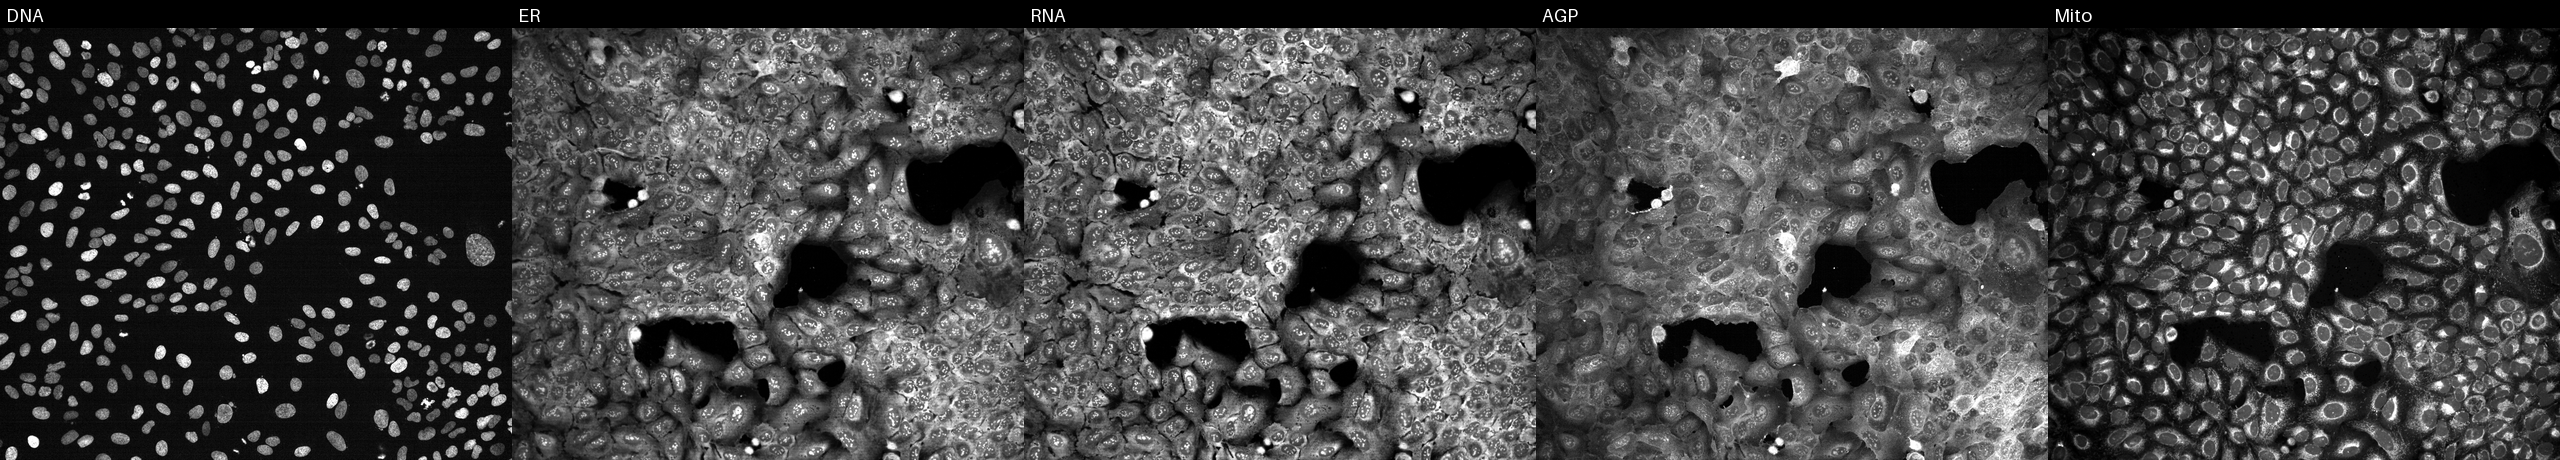
JUMP Cell Painting — CRISPR plate. U2OS cells CRISPR-edited to disrupt IL22RA1. Panels show, left to right, DNA (nuclei); ER (endoplasmic reticulum); RNA (nucleoli and cytoplasmic RNA); AGP (actin cytoskeleton, Golgi, and plasma membrane); Mito (mitochondria). Source 13, plate CP-CC9-R4-03, well B21.